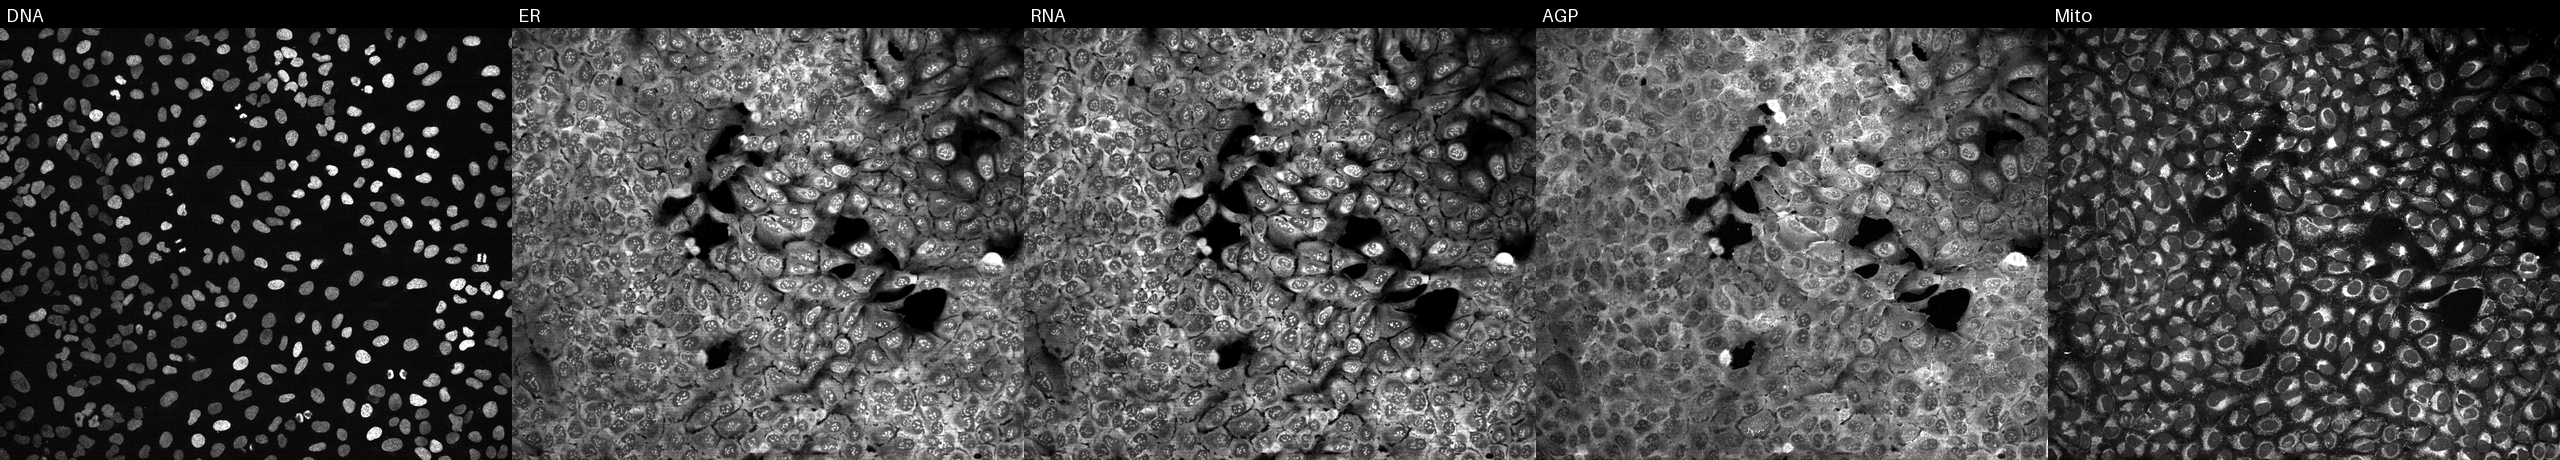
Channels (left→right): Hoechst 33342, concanavalin A, SYTO 14, phalloidin and WGA, MitoTracker. U2OS osteosarcoma cells CRISPR-edited to disrupt SPTLC3. Cell Painting assay, JUMP-CP dataset.